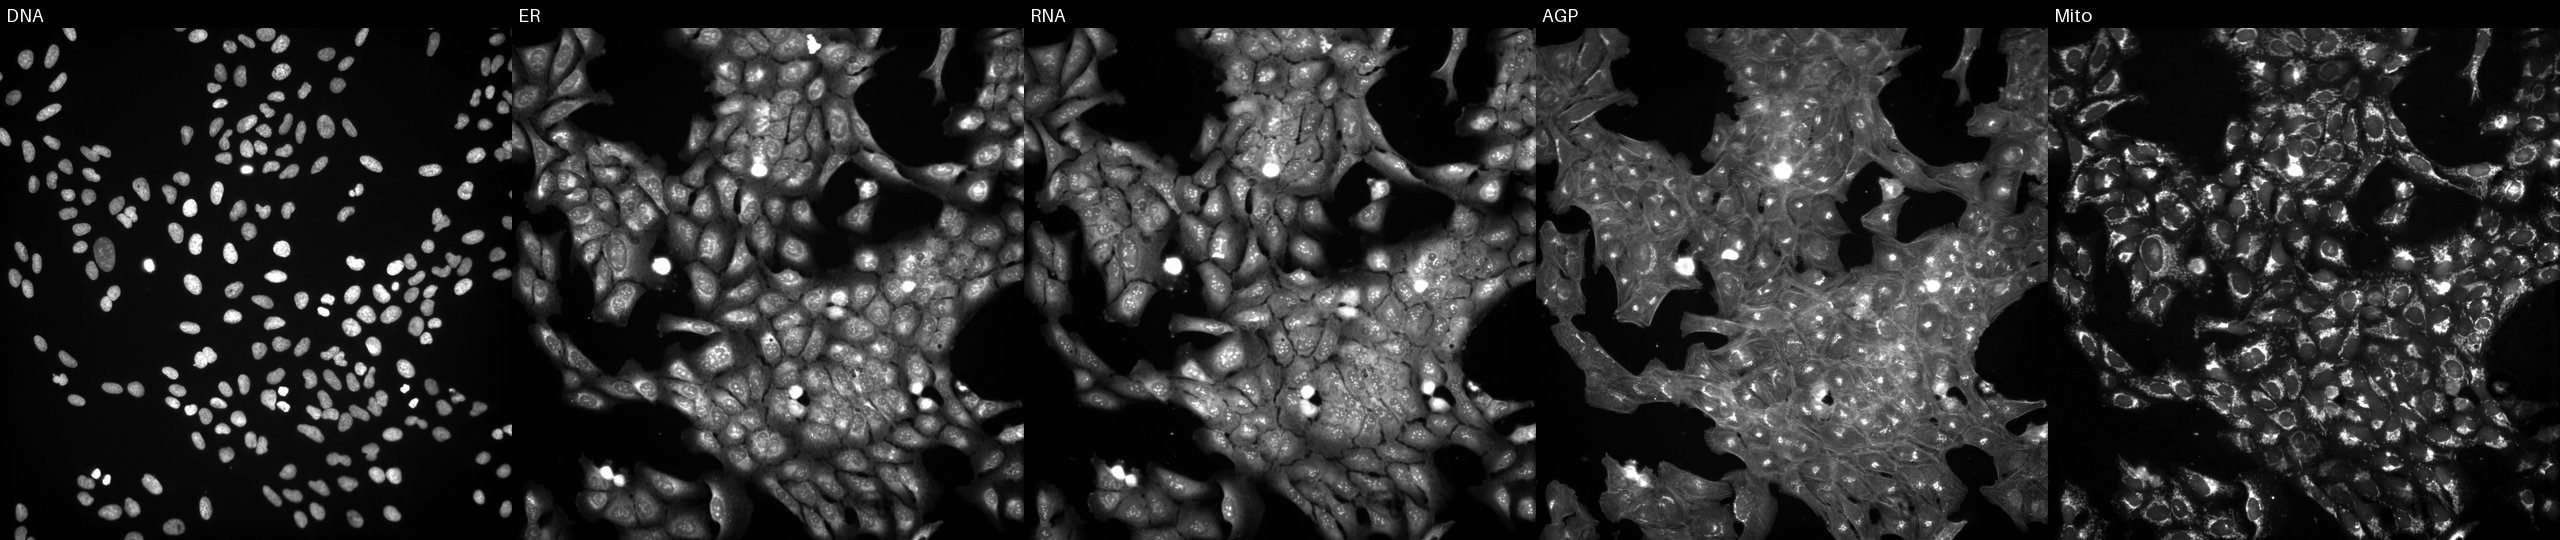
U2OS cells, Cell Painting assay, treated with a small-molecule compound (InChIKey XOELFPSLJIQWFL-UHFFFAOYSA-N) (JUMP id JCP2022_104920). The five panels, left to right, show DNA (nuclei); ER (endoplasmic reticulum); RNA (nucleoli and cytoplasmic RNA); AGP (actin cytoskeleton, Golgi, and plasma membrane); Mito (mitochondria). Each panel is percentile-stretched 16-bit fluorescence.